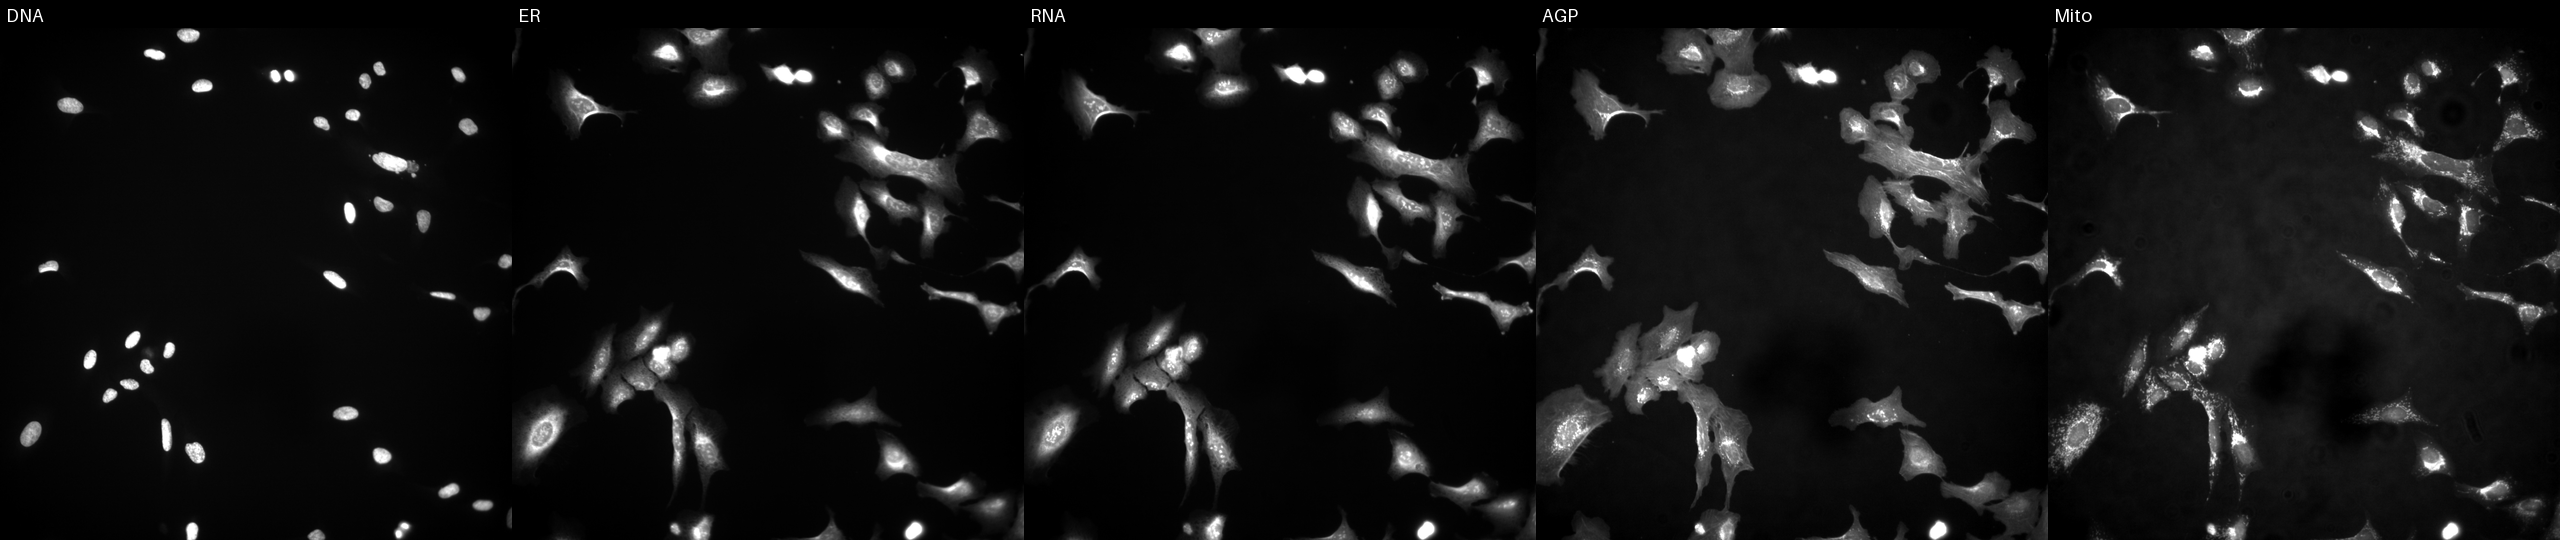
High-content fluorescence microscopy (Cell Painting). Cell line: U2OS. Perturbation: expressing eGFP (ORF positive control). Channels (left→right): DNA, ER, RNA, AGP, and Mito.